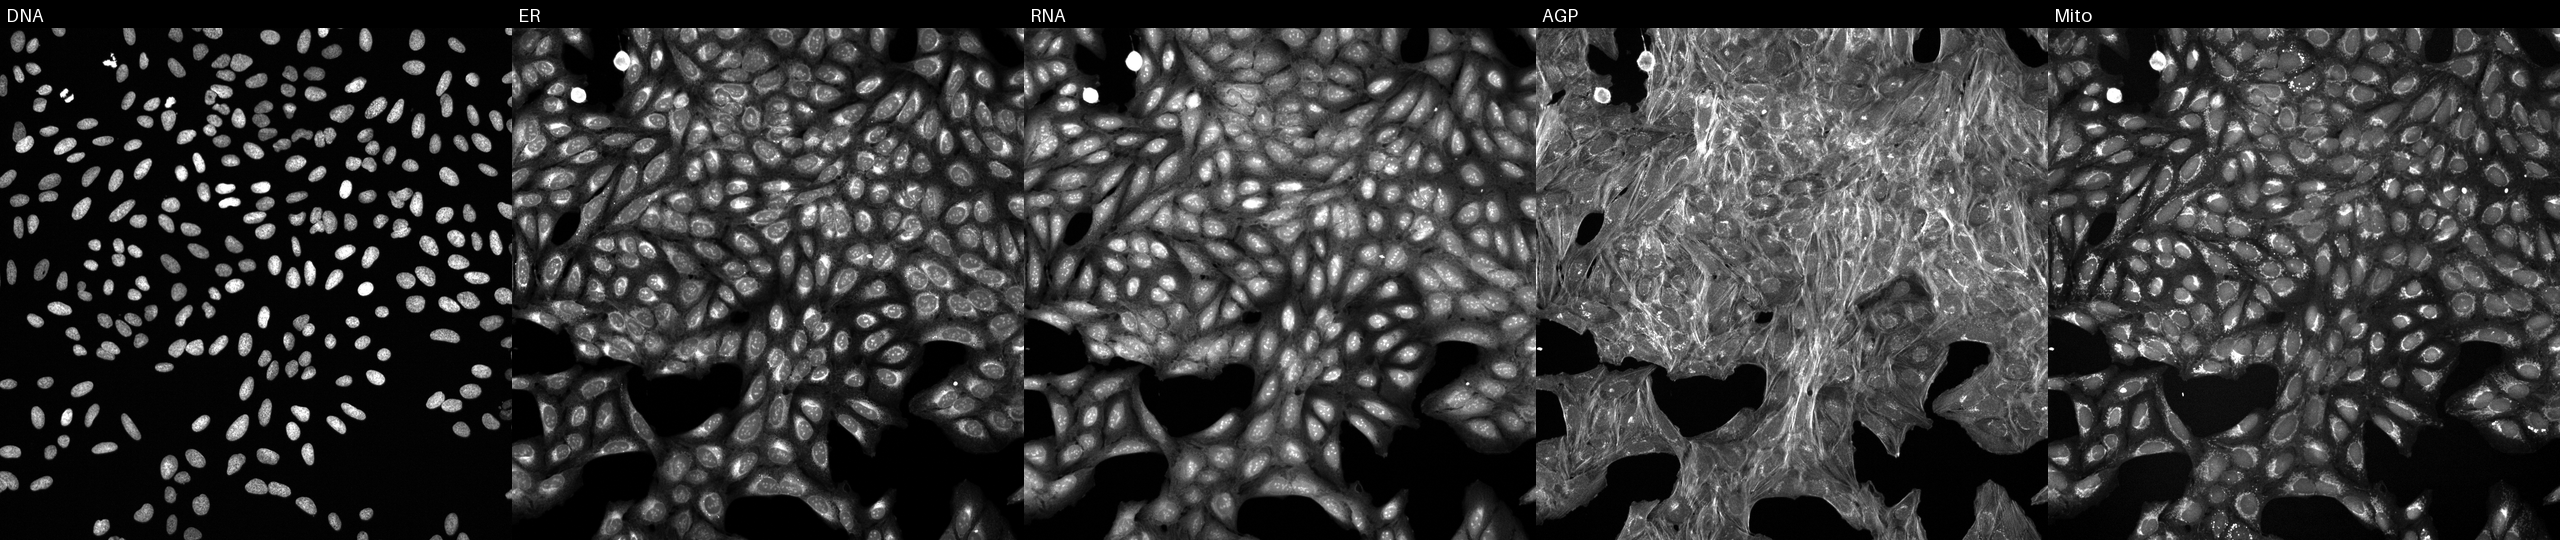
This image strip shows the five Cell Painting channels for a single field of U2OS cells perturbed with a small-molecule compound (InChIKey IYAYHZZWYNXHEQ-UHFFFAOYSA-N) (JUMP id JCP2022_038096). The five panels, left to right, show Hoechst 33342, concanavalin A, SYTO 14, phalloidin and WGA, MitoTracker. Source 6, plate 110000294901, well K23.